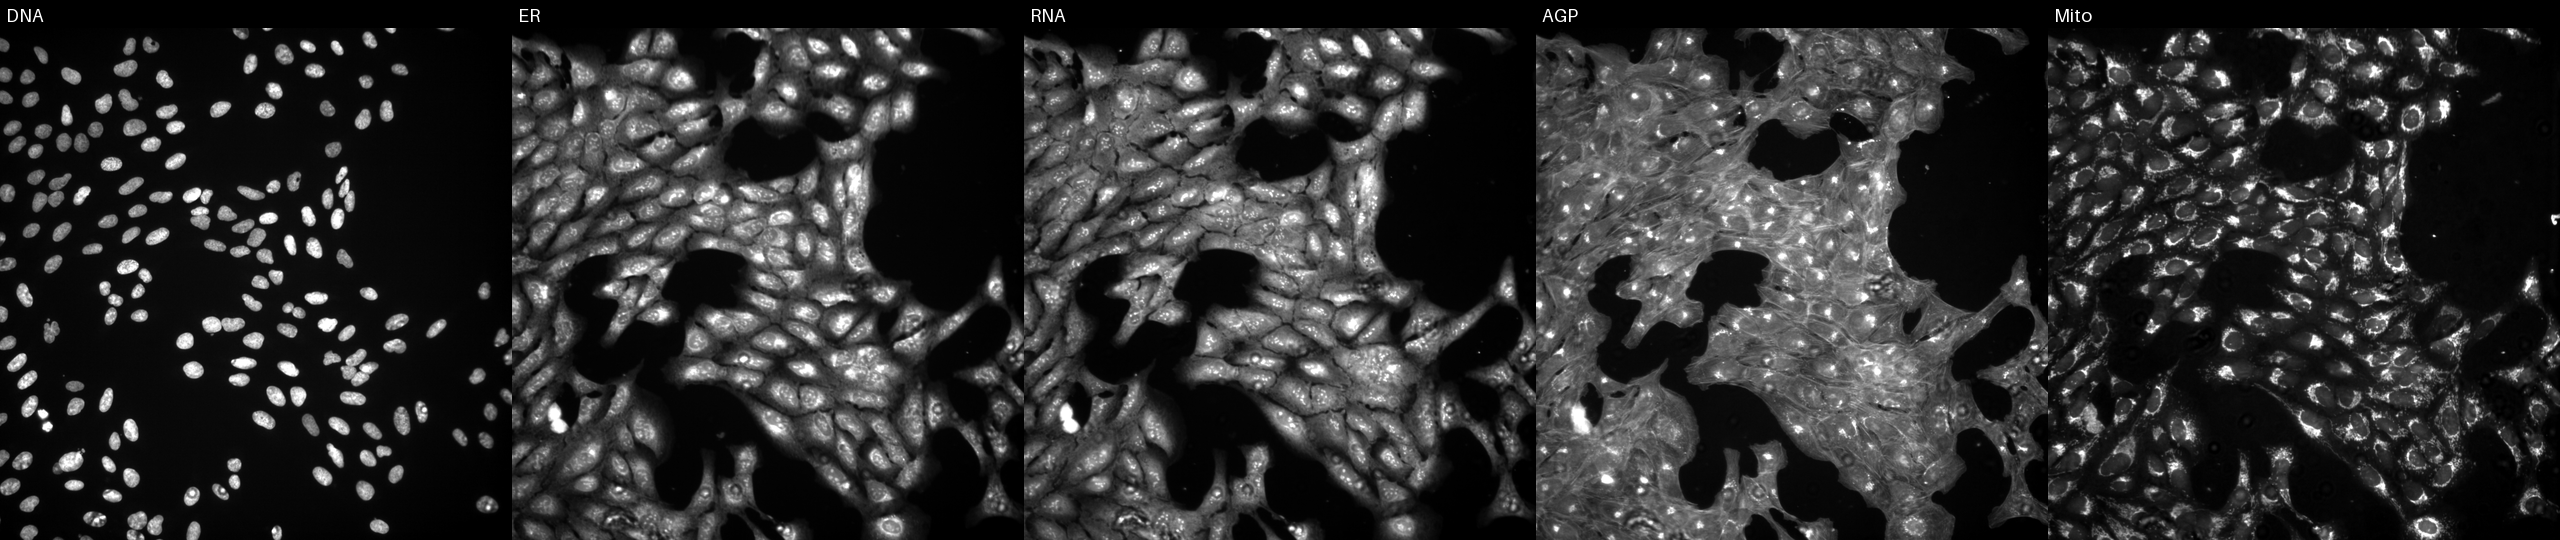
High-content fluorescence microscopy (Cell Painting). Cell line: U2OS. Perturbation: perturbed with a small-molecule compound (InChIKey FGFDOGNADXENRP-UHFFFAOYSA-N). From left to right: DNA (nuclei); ER (endoplasmic reticulum); RNA (nucleoli and cytoplasmic RNA); AGP (actin cytoskeleton, Golgi, and plasma membrane); Mito (mitochondria). Source 3, plate BR5867b3, well O03.